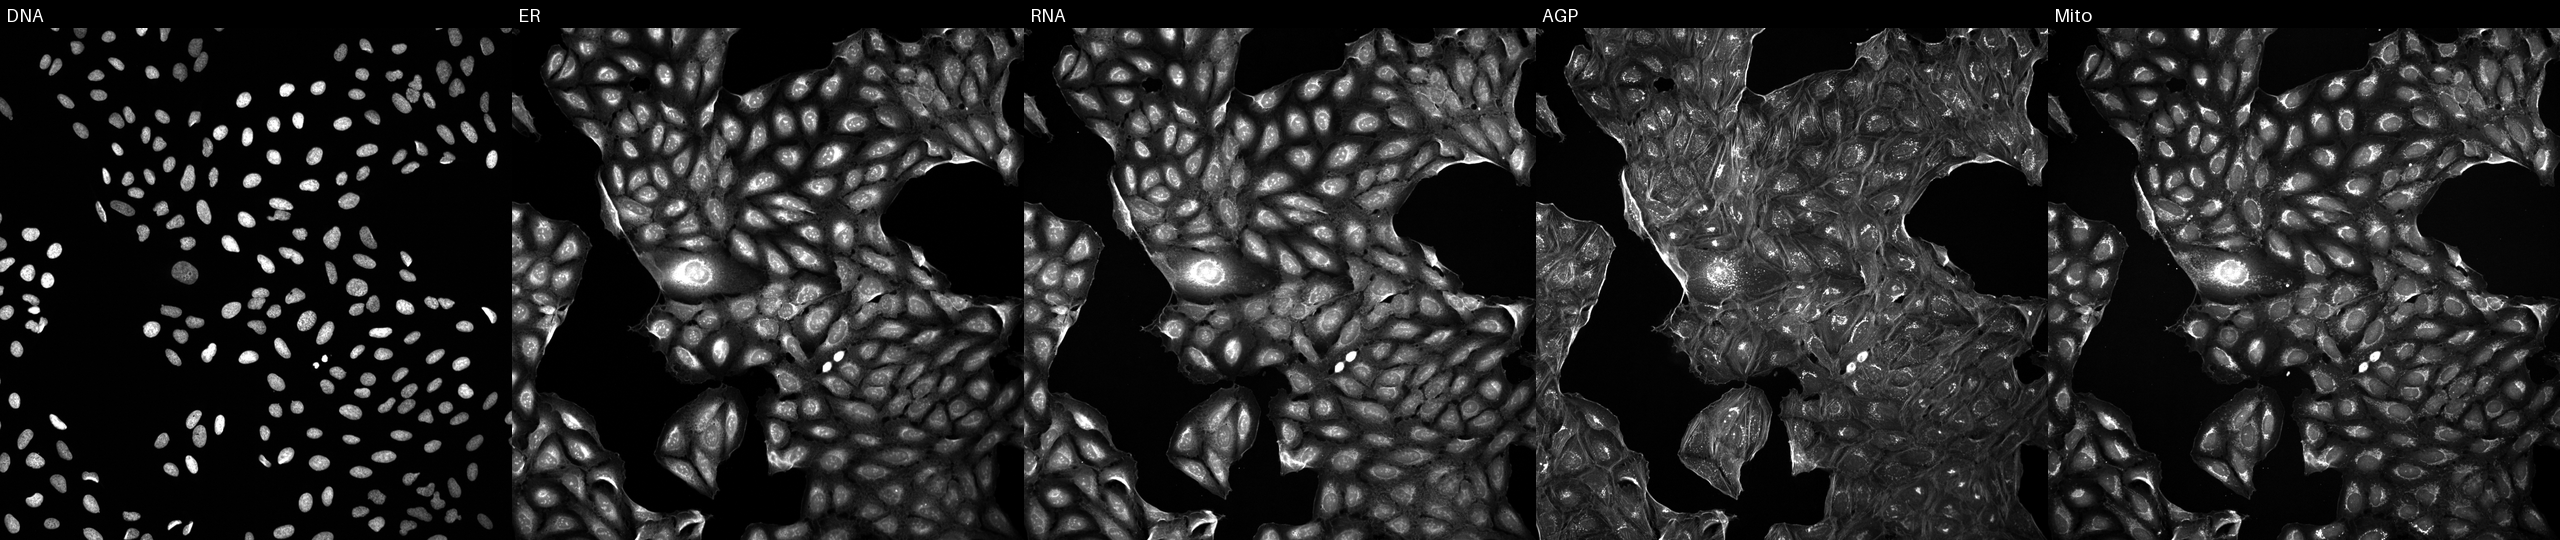
High-content fluorescence microscopy (Cell Painting). Cell line: U2OS. Perturbation: treated with a small-molecule compound (InChIKey USOOFWVKGZHCQF-UHFFFAOYSA-N). From left to right: DNA (nuclei); ER (endoplasmic reticulum); RNA (nucleoli and cytoplasmic RNA); AGP (actin cytoskeleton, Golgi, and plasma membrane); Mito (mitochondria).